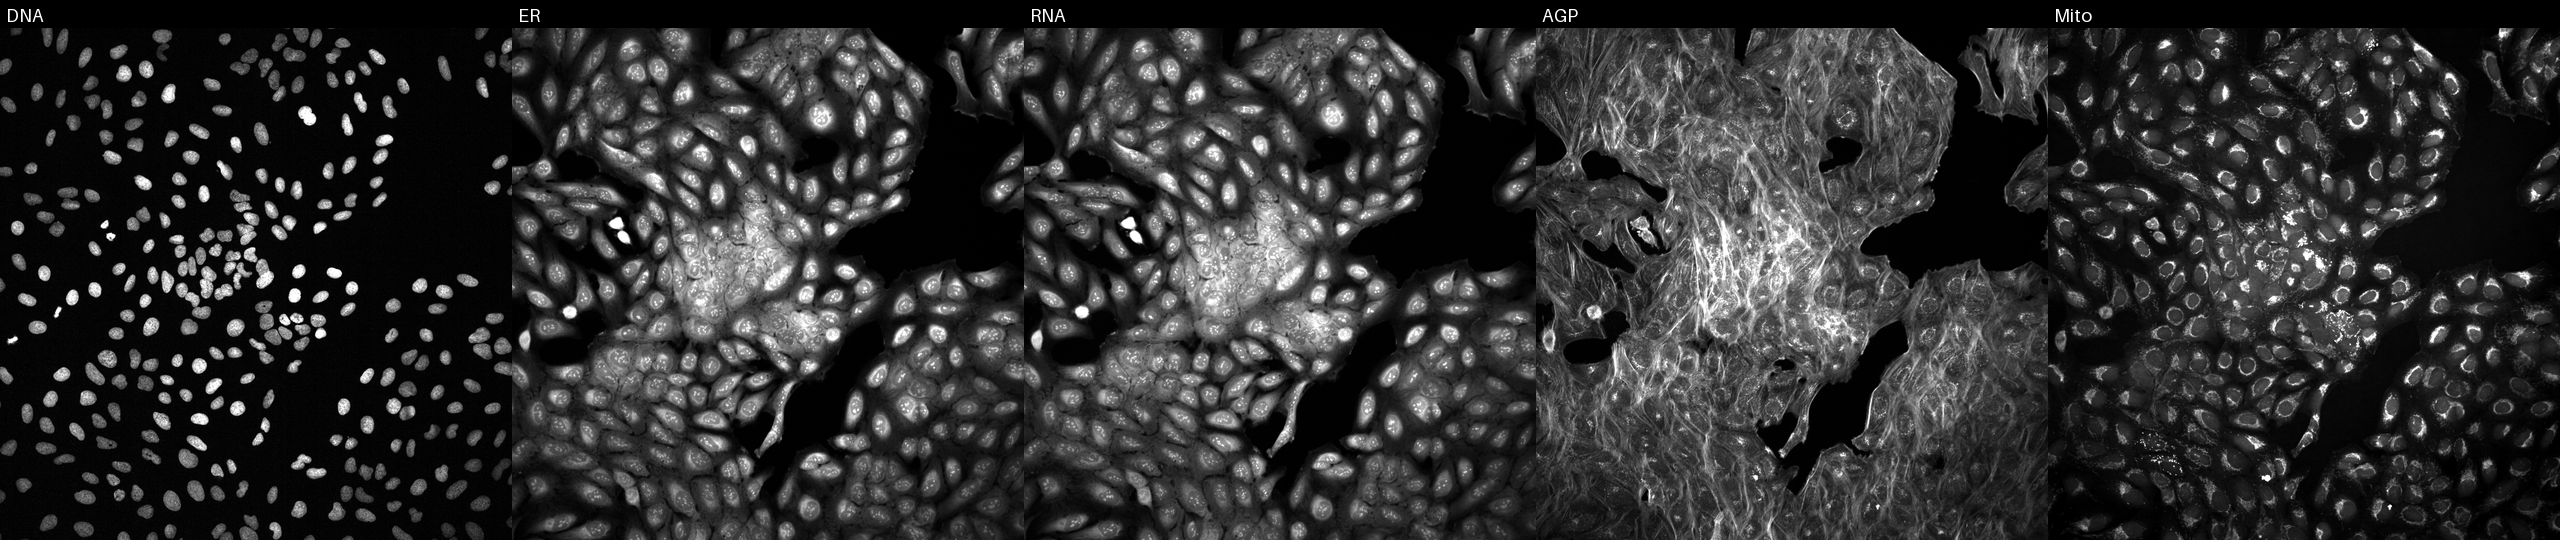
High-content fluorescence microscopy (Cell Painting). Cell line: U2OS. Perturbation: with an unidentified perturbation (not annotated in JUMP metadata). From left to right: DNA (nuclei); ER (endoplasmic reticulum); RNA (nucleoli and cytoplasmic RNA); AGP (actin cytoskeleton, Golgi, and plasma membrane); Mito (mitochondria).